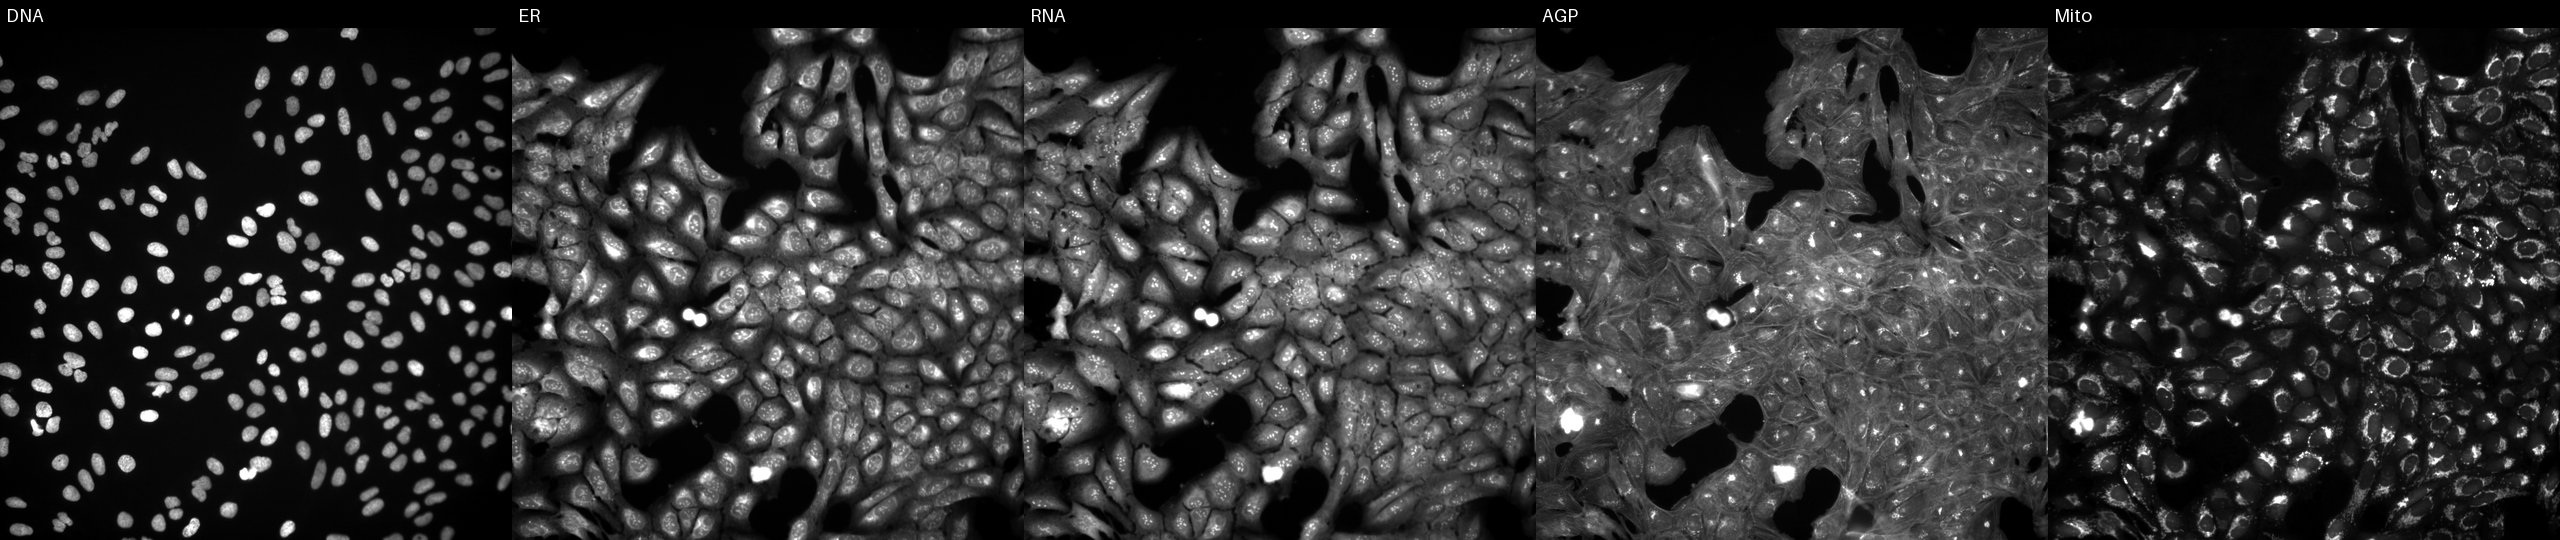
High-content fluorescence microscopy (Cell Painting). Cell line: U2OS. Perturbation: perturbed with a small-molecule compound (InChIKey AFKBLZJLXZXBDM-UHFFFAOYSA-N) [SMILES: O=C(O)c1ccc2c(c1)CC(c1ccccc1)OC2=O]. Channels (left→right): DNA (nuclei); ER (endoplasmic reticulum); RNA (nucleoli and cytoplasmic RNA); AGP (actin cytoskeleton, Golgi, and plasma membrane); Mito (mitochondria).